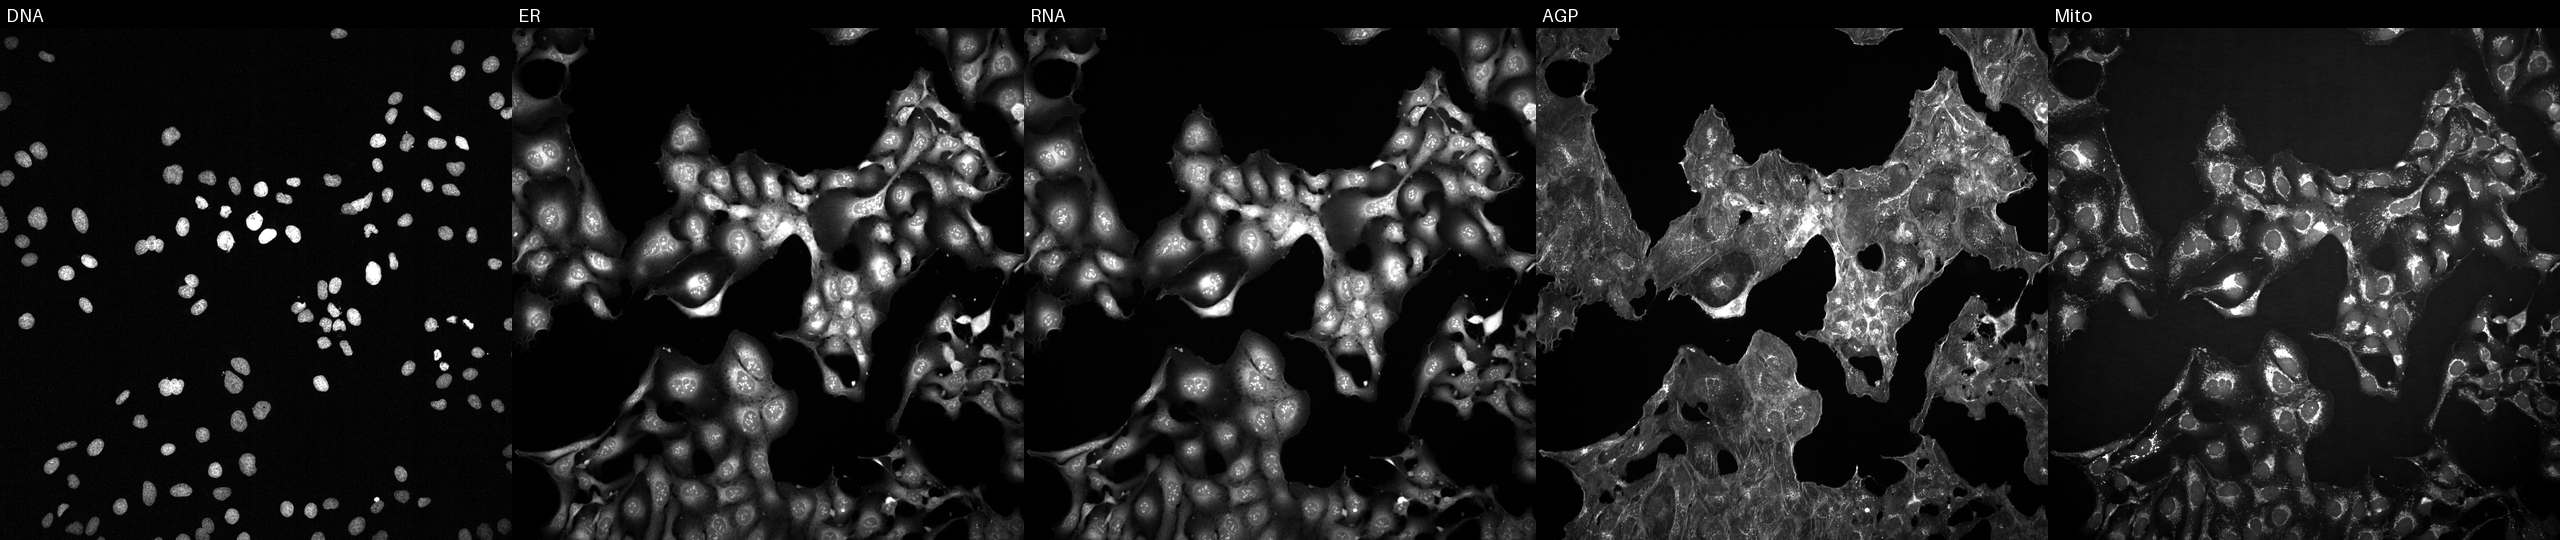
JUMP Cell Painting — TARGET2 plate. U2OS cells exposed to a small-molecule compound (InChIKey GDVRVPIXWXOKQO-UHFFFAOYSA-N) (JUMP id JCP2022_024824). Panels show, left to right, DNA, ER, RNA, AGP, and Mito. Source 2, plate 1053600674, well E19.